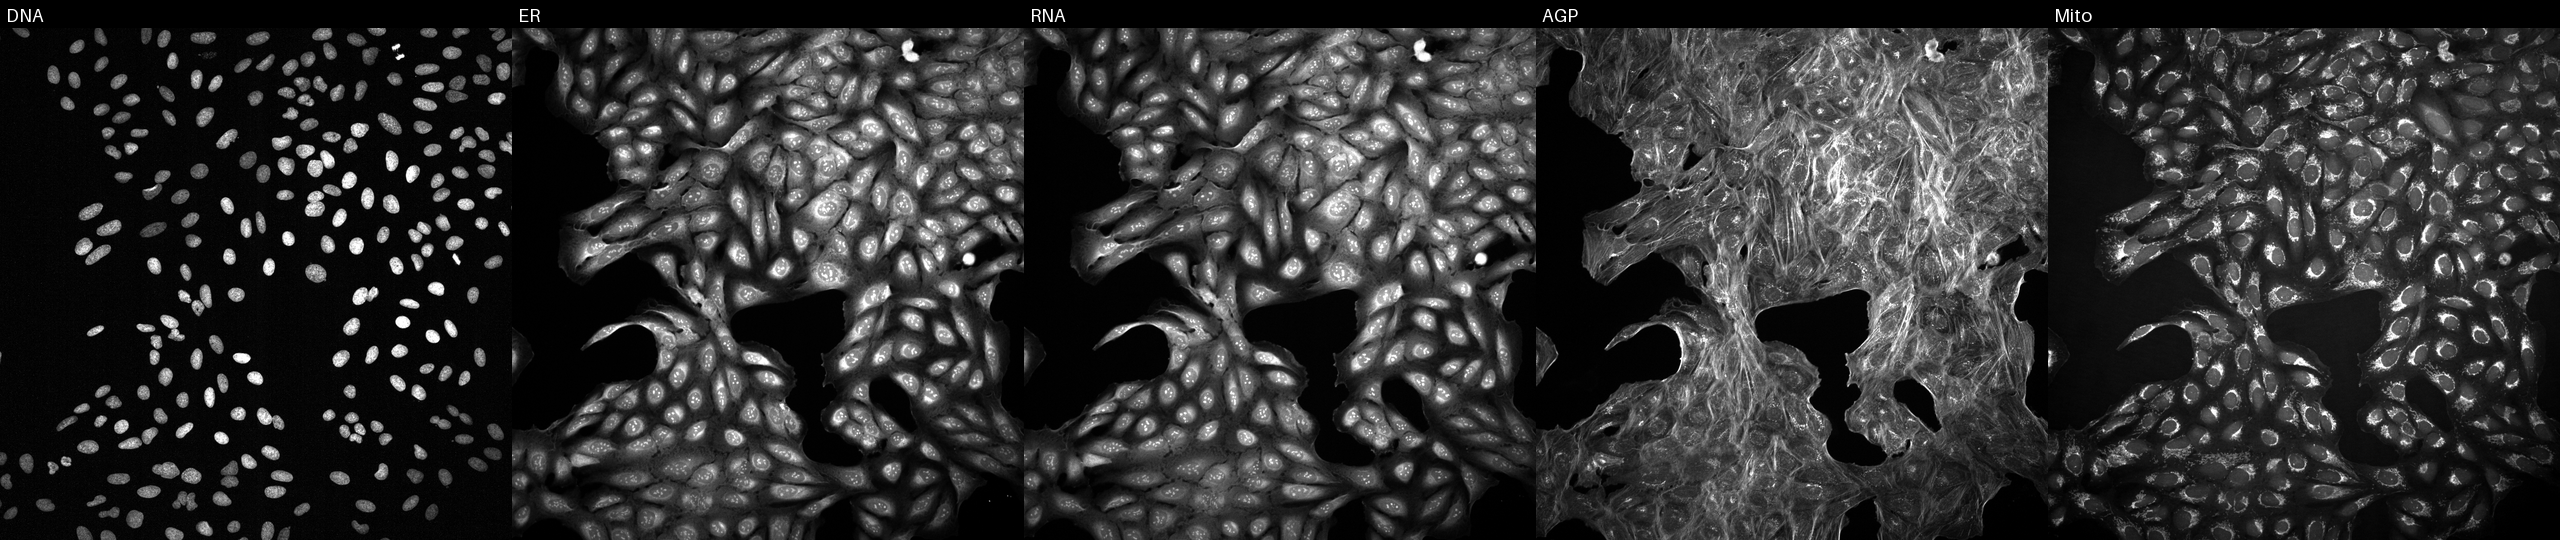
JUMP Cell Painting — TARGET2 plate. U2OS cells exposed to a small-molecule compound (InChIKey UQNAFPHGVPVTAL-UHFFFAOYSA-N). The five panels, left to right, show DNA (nuclei); ER (endoplasmic reticulum); RNA (nucleoli and cytoplasmic RNA); AGP (actin cytoskeleton, Golgi, and plasma membrane); Mito (mitochondria).